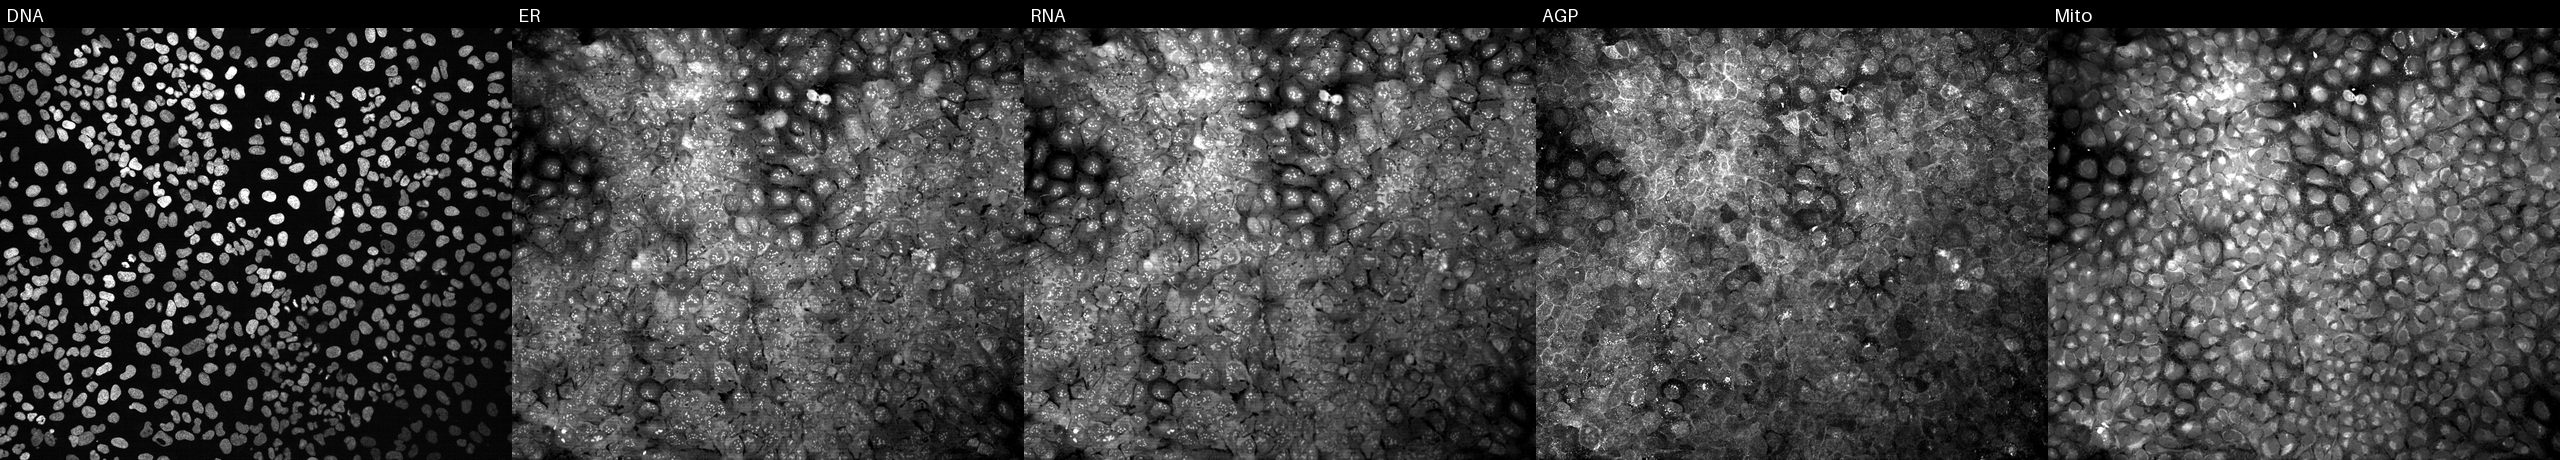
Five-channel Cell Painting image of U2OS cells with LIPG knocked out by CRISPR (JUMP id JCP2022_803849). The five panels, left to right, show Hoechst 33342, concanavalin A, SYTO 14, phalloidin and WGA, MitoTracker.